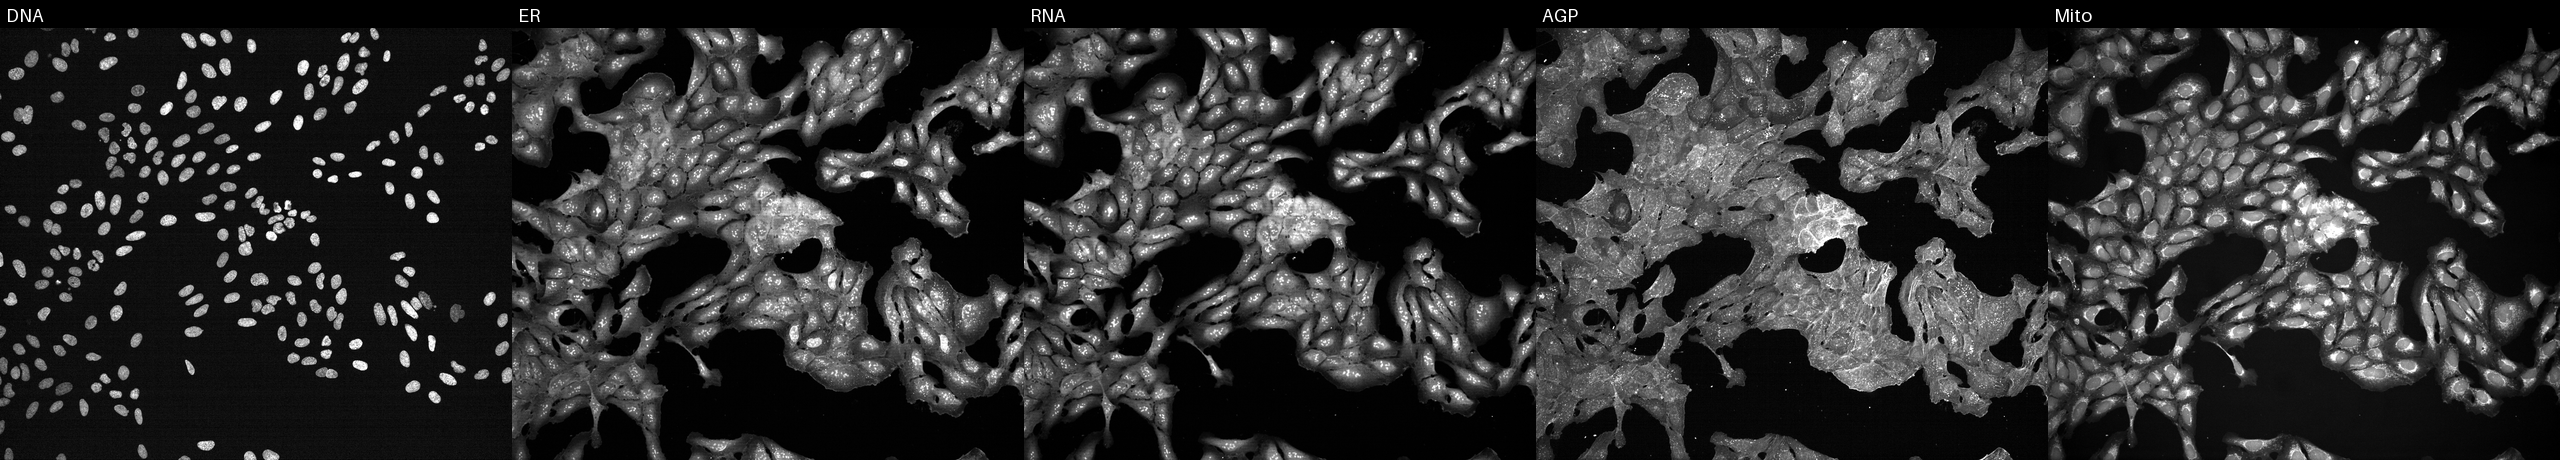
U2OS cells, Cell Painting assay, exposed to DMSO alone as a negative control. From left to right: Hoechst 33342, concanavalin A, SYTO 14, phalloidin and WGA, MitoTracker. Each panel is percentile-stretched 16-bit fluorescence.